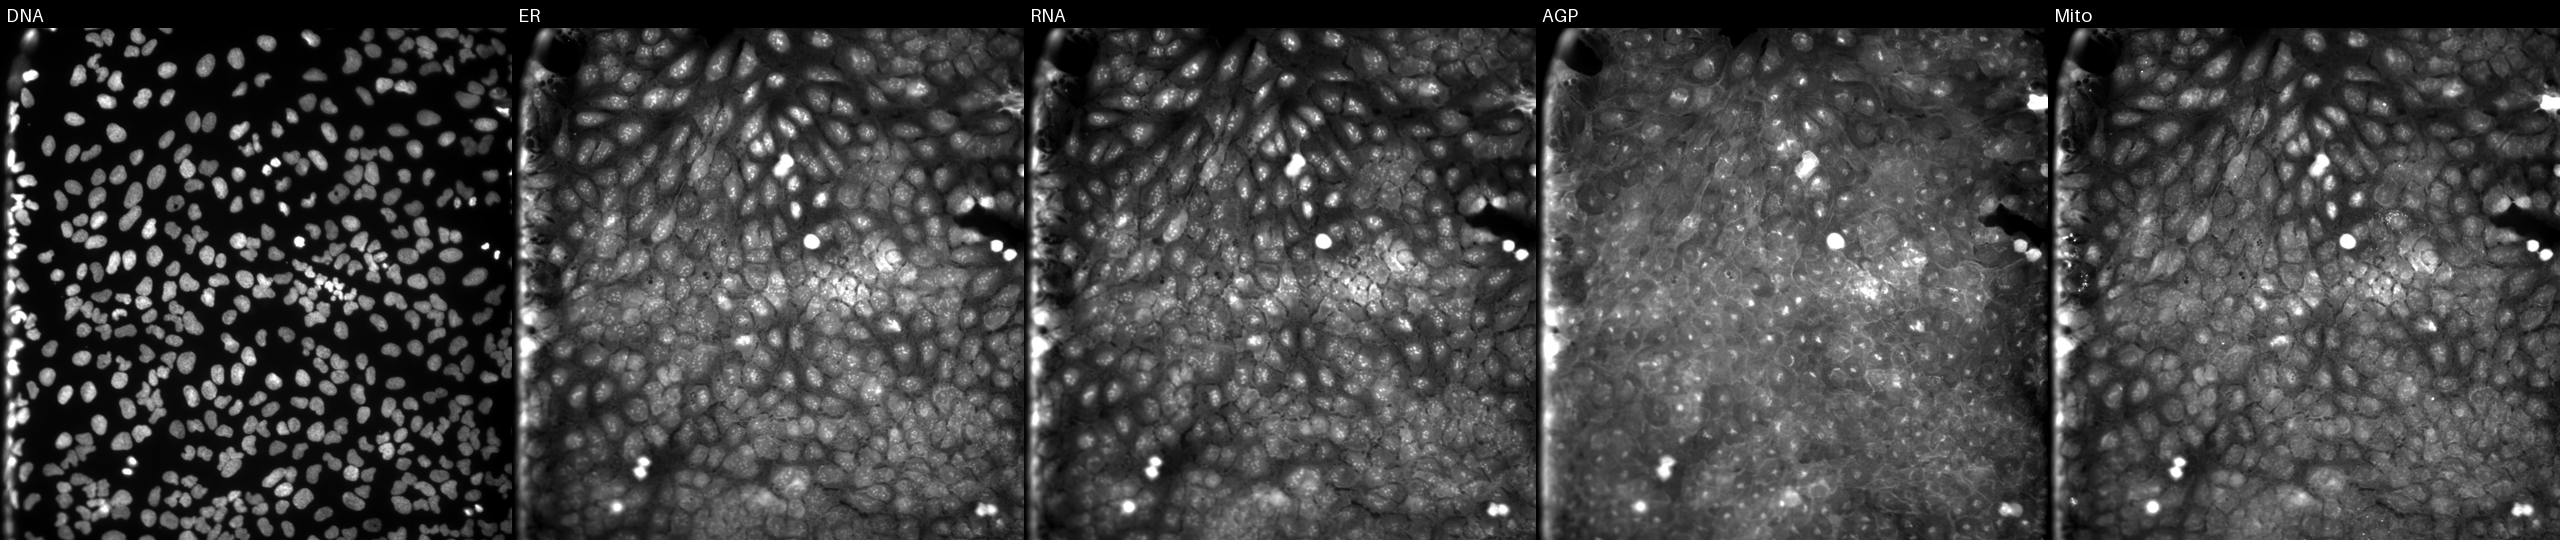
High-content fluorescence microscopy (Cell Painting). Cell line: U2OS. Perturbation: perturbed with a small-molecule compound (InChIKey ZZSZZRNJRUNDTK-UHFFFAOYSA-N) [SMILES: CCCCOC(=O)c1ccc(NC(=S)NC(=O)c2ccco2)cc1] (JUMP id JCP2022_116706). The five panels, left to right, show DNA (nuclei); ER (endoplasmic reticulum); RNA (nucleoli and cytoplasmic RNA); AGP (actin cytoskeleton, Golgi, and plasma membrane); Mito (mitochondria). Source 9, plate GR00003382, well W05.